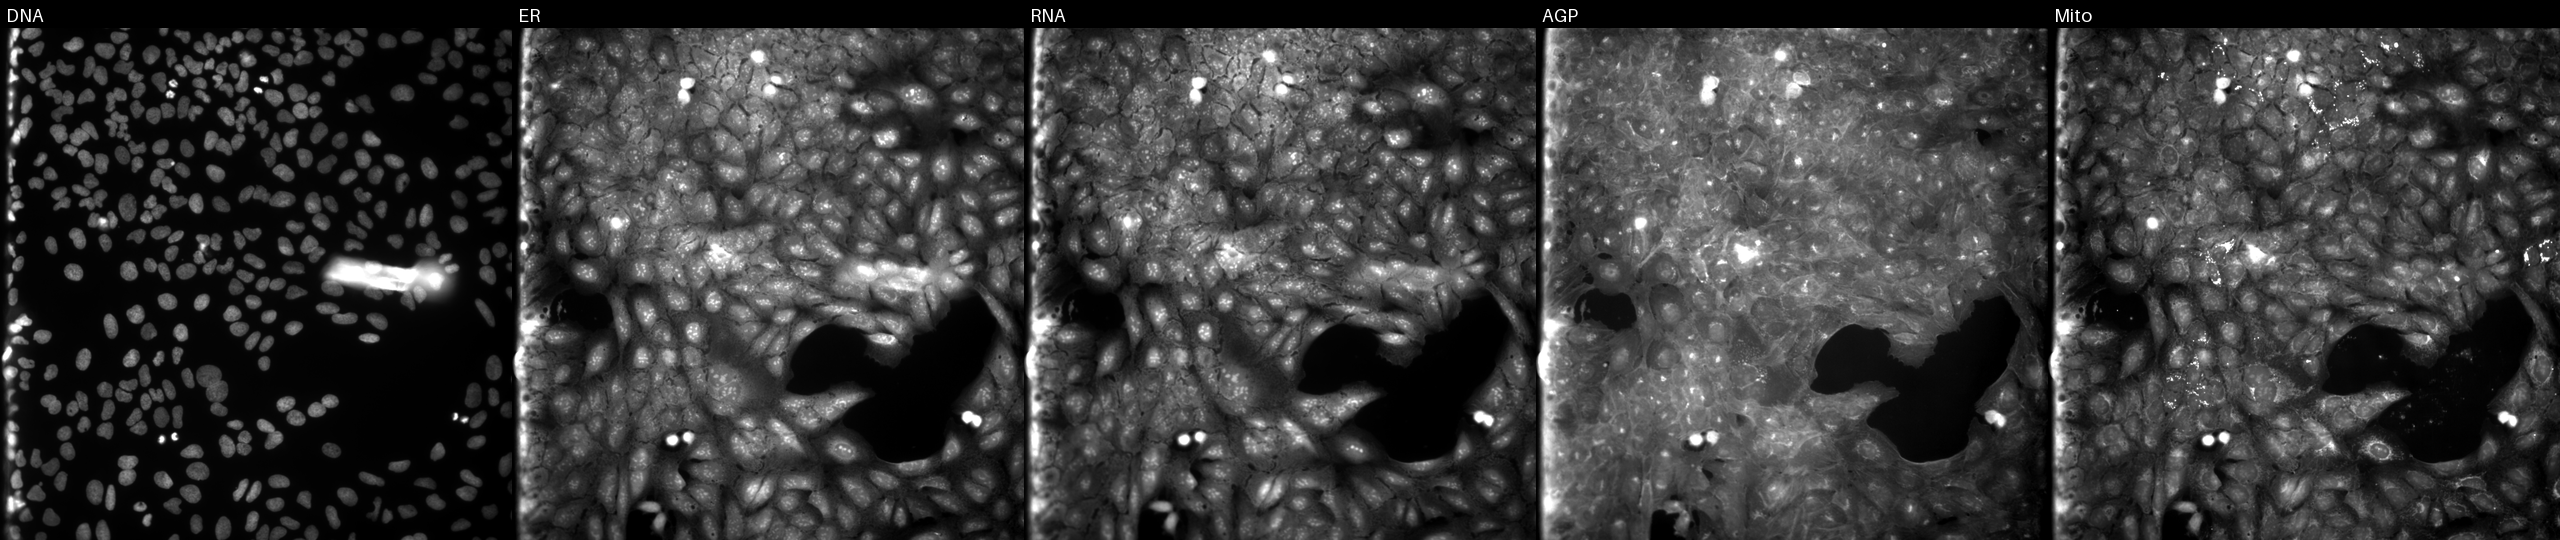
This image strip shows the five Cell Painting channels for a single field of U2OS cells perturbed with a small-molecule compound (InChIKey JJTKYLAEAMWEJS-UHFFFAOYSA-N). From left to right: Hoechst 33342, concanavalin A, SYTO 14, phalloidin and WGA, MitoTracker. Source 9, plate GR00003382, well O12.